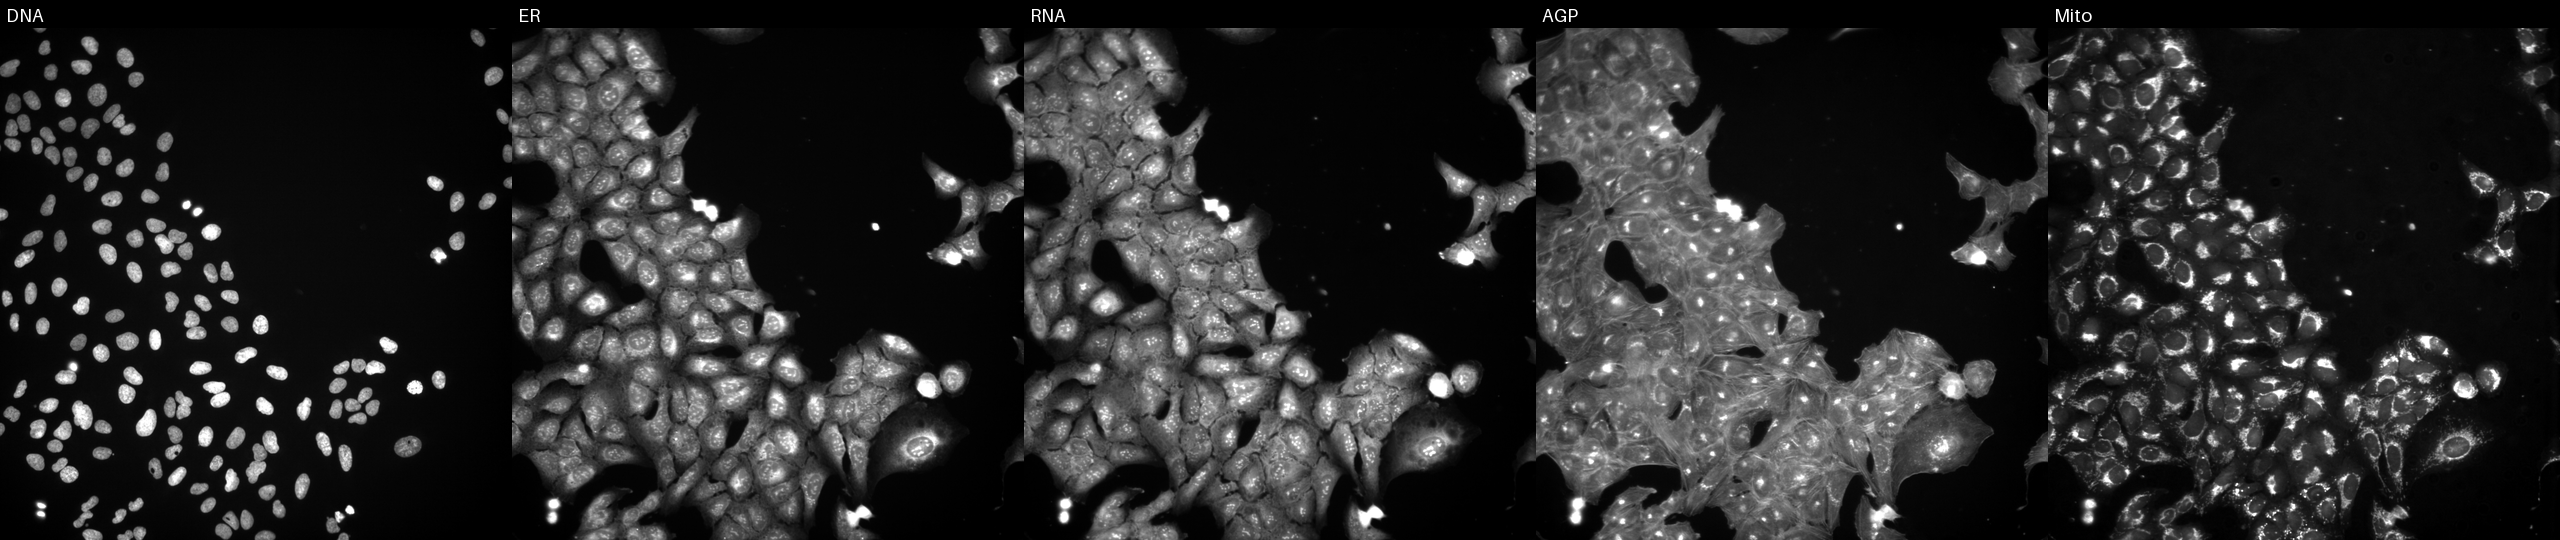
Channels (left→right): Hoechst 33342, concanavalin A, SYTO 14, phalloidin and WGA, MitoTracker. U2OS osteosarcoma cells exposed to a small-molecule compound (InChIKey HGVDHZBSSITLCT-UHFFFAOYSA-N) [SMILES: CN1CCc2nc(C(=O)NC3CC(C(=O)N(C)C)CCC3NC(=O)C(=O)N=c3ccc(Cl)c[nH]3)sc2C1] (JUMP id JCP2022_030094). Cell Painting assay, JUMP-CP dataset.